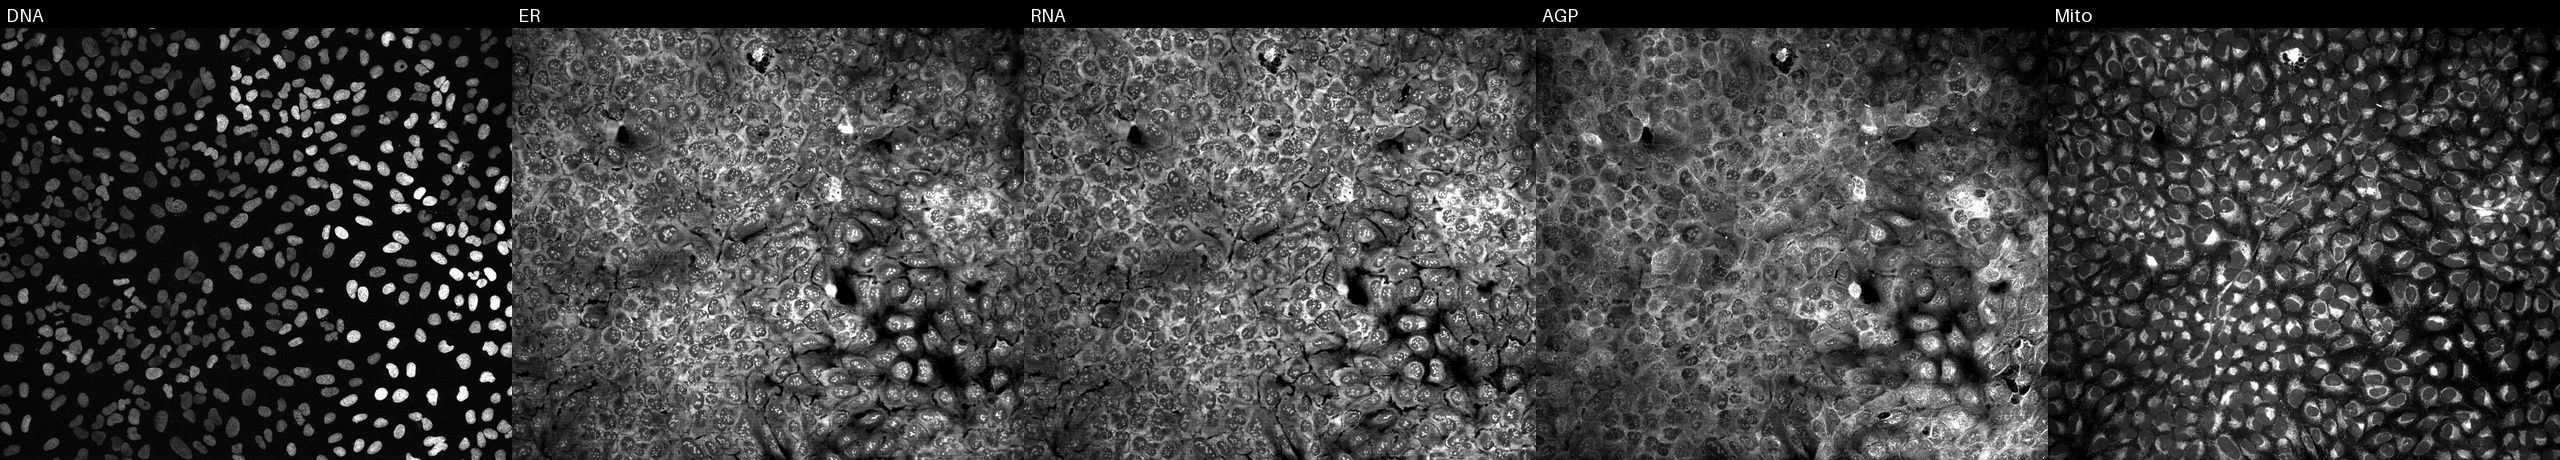
JUMP Cell Painting — CRISPR plate. U2OS cells with AIFM3 knocked out by CRISPR. From left to right: Hoechst 33342, concanavalin A, SYTO 14, phalloidin and WGA, MitoTracker. Source 13, plate CP-CC9-R4-03, well G03.